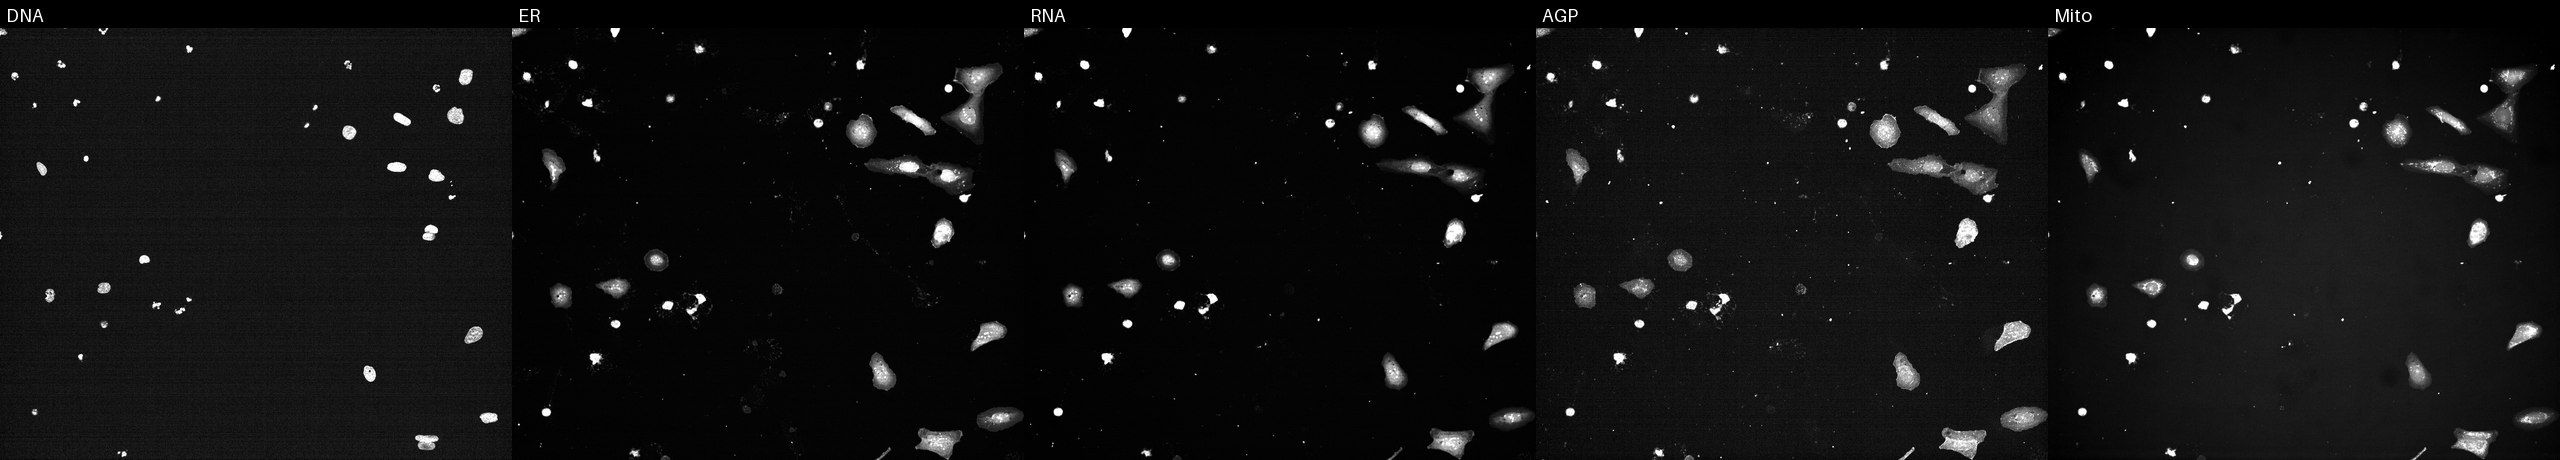
Channels (left→right): DNA, ER, RNA, AGP, and Mito. U2OS osteosarcoma cells treated with a small-molecule compound [SMILES: COC(=O)CC(O)(CCCC(C)(C)O)C(=O)OC1C(OC)=CC23CCCN2CCc2cc4c(cc2C13)OCO4] (JUMP id JCP2022_033400). Cell Painting assay, JUMP-CP dataset.